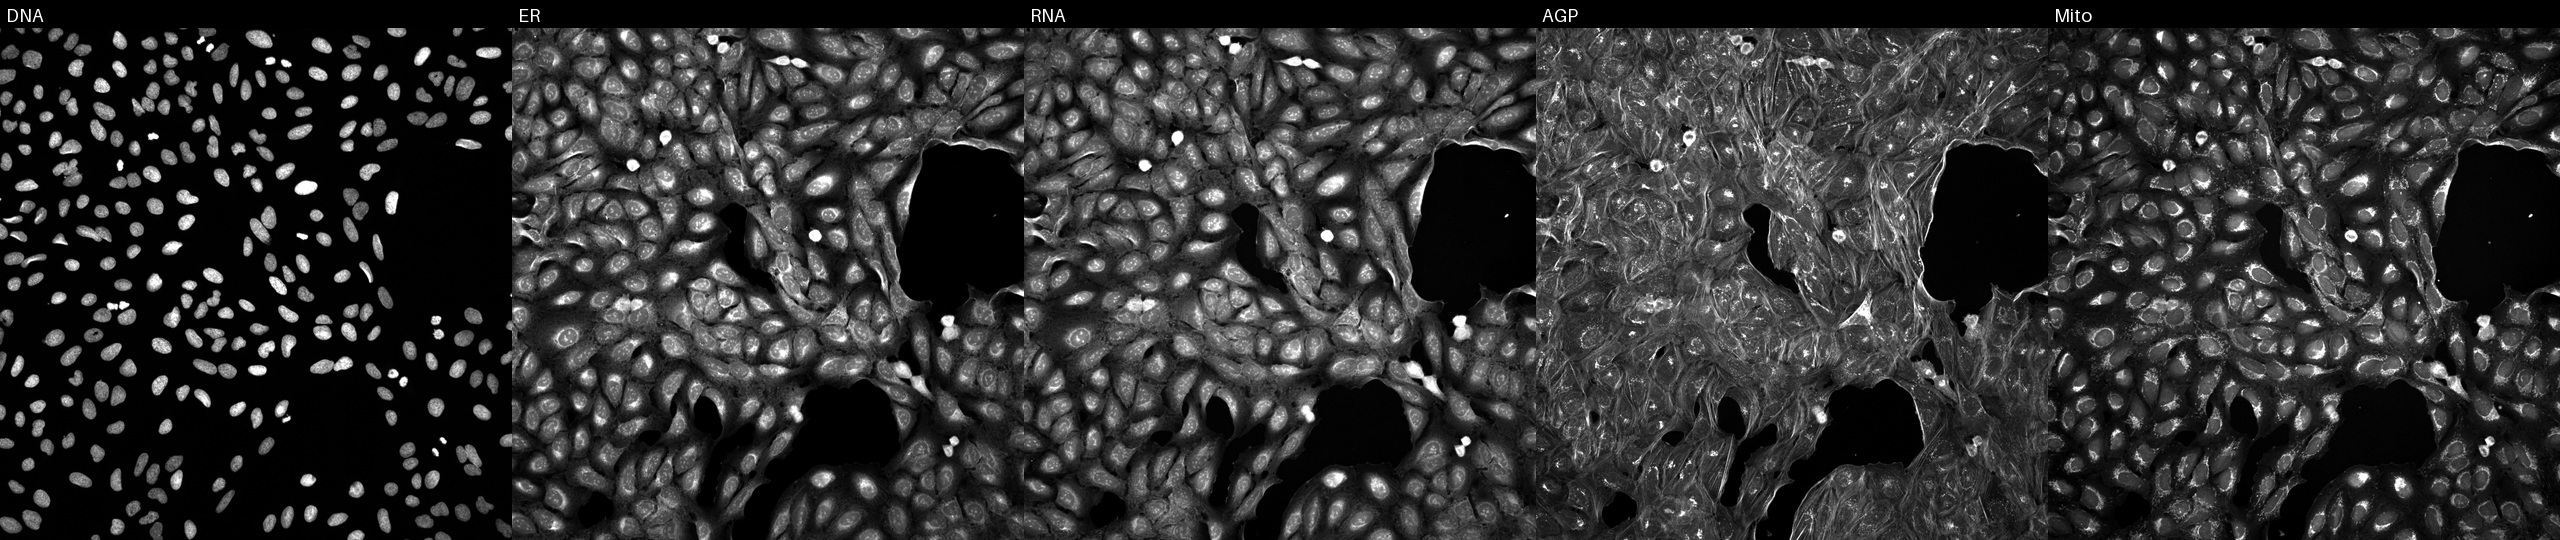
This image strip shows the five Cell Painting channels for a single field of U2OS cells exposed to DMSO alone as a negative control. Channels (left→right): Hoechst 33342, concanavalin A, SYTO 14, phalloidin and WGA, MitoTracker.